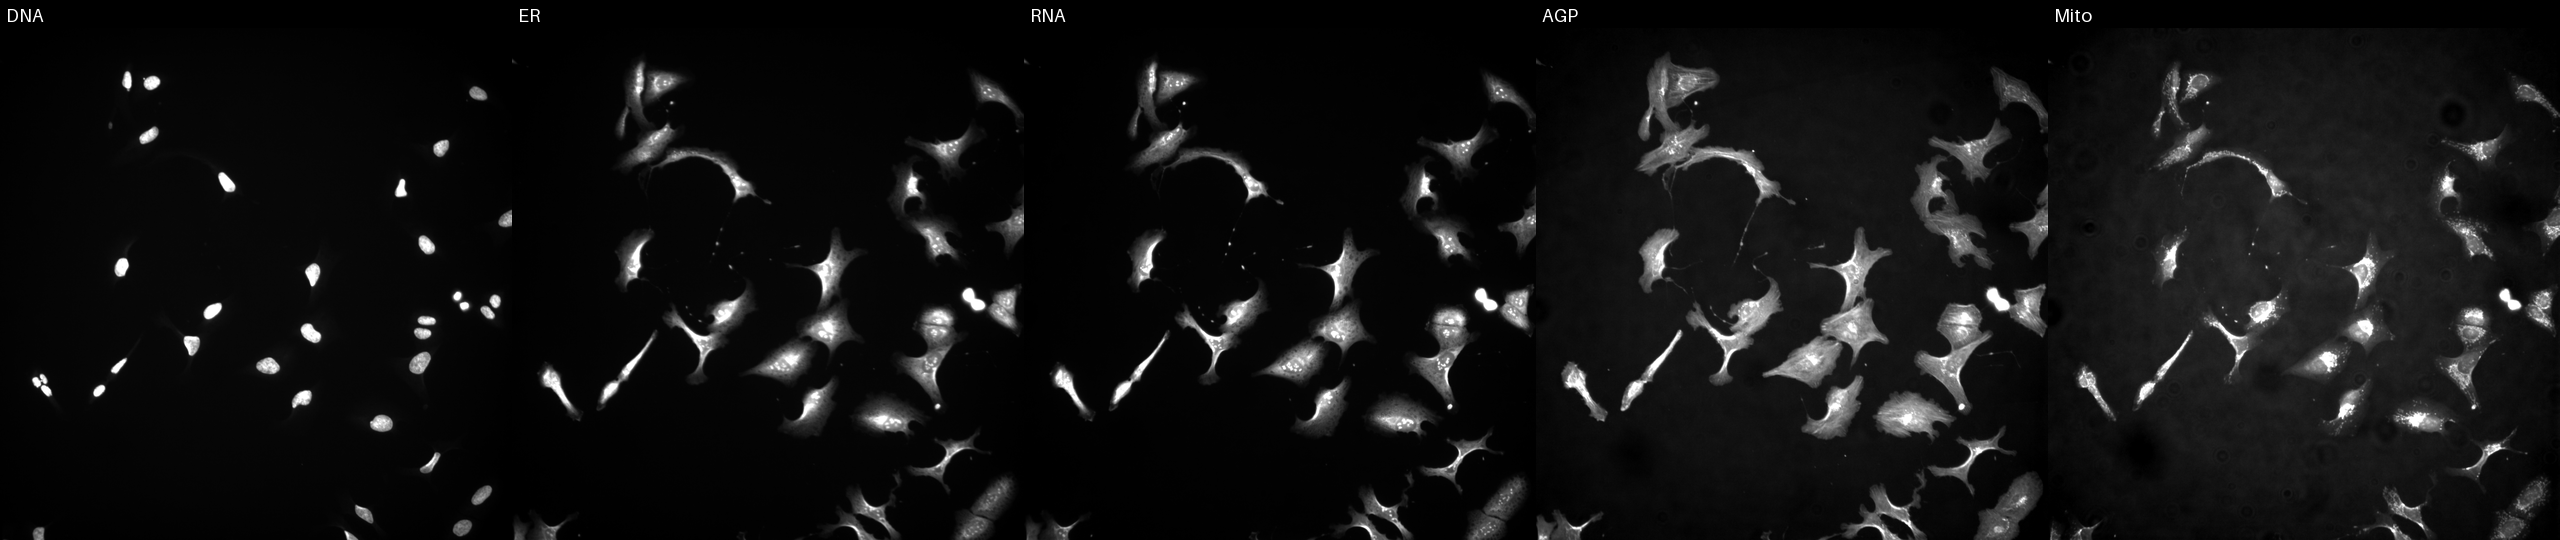
Panels show, left to right, Hoechst 33342, concanavalin A, SYTO 14, phalloidin and WGA, MitoTracker. U2OS osteosarcoma cells transduced with an ORF construct for SHTN1. Cell Painting assay, JUMP-CP dataset.